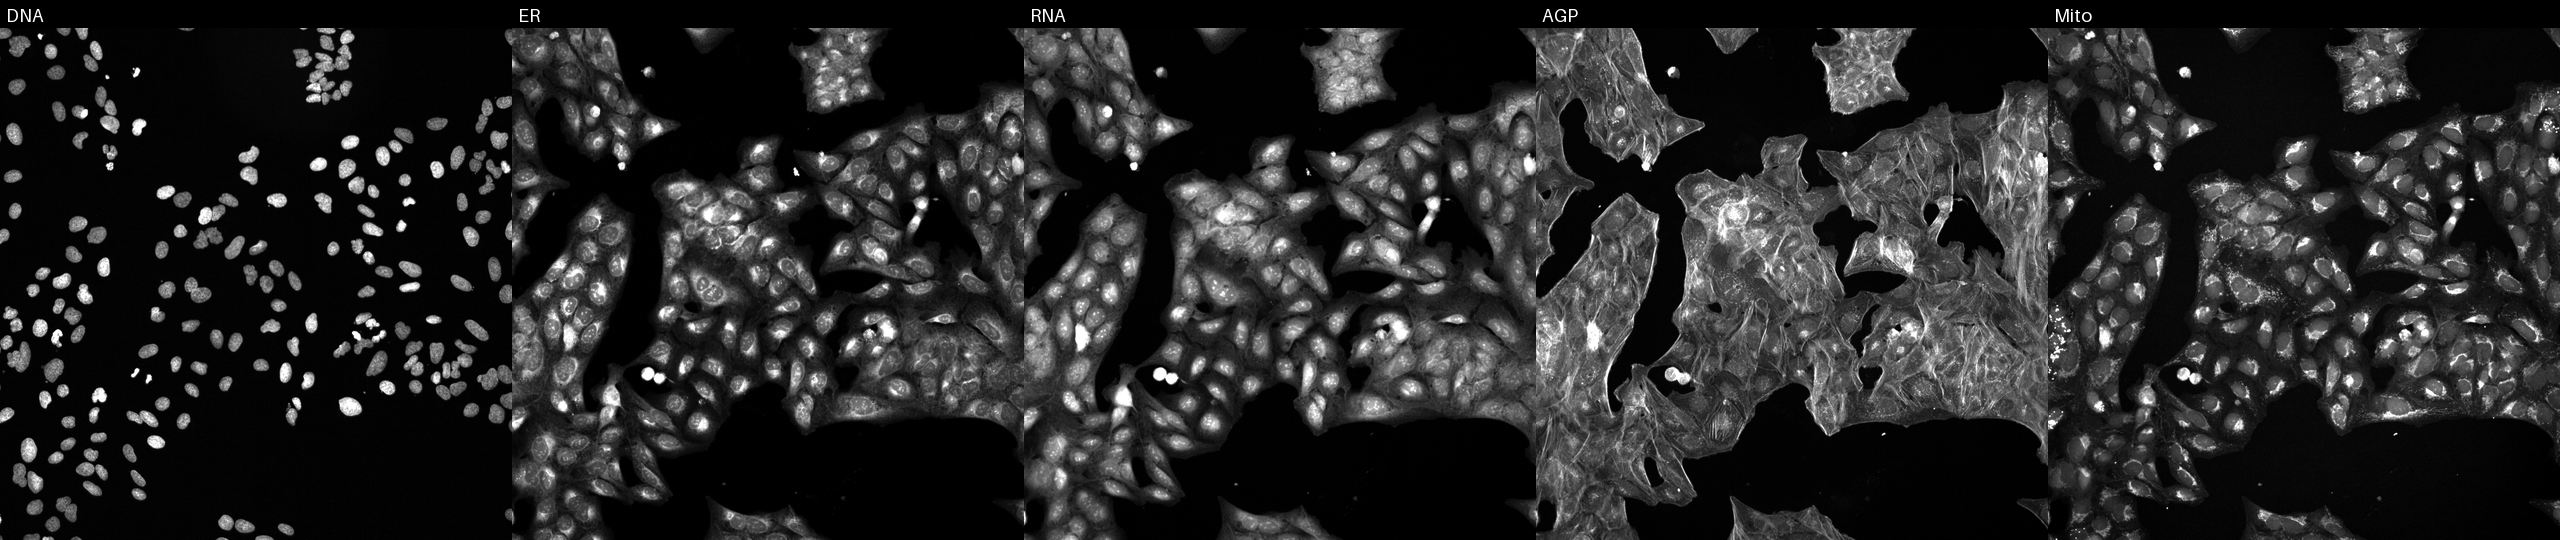
U2OS cells, Cell Painting assay, treated with a small-molecule compound [SMILES: CCC(C)(C)C(=O)OC1CC(C)C=C2C=CC(C)C(CCC3CC(O)CC(=O)O3)C21] (JUMP id JCP2022_081555). Panels show, left to right, DNA, ER, RNA, AGP, and Mito. Each panel is percentile-stretched 16-bit fluorescence.